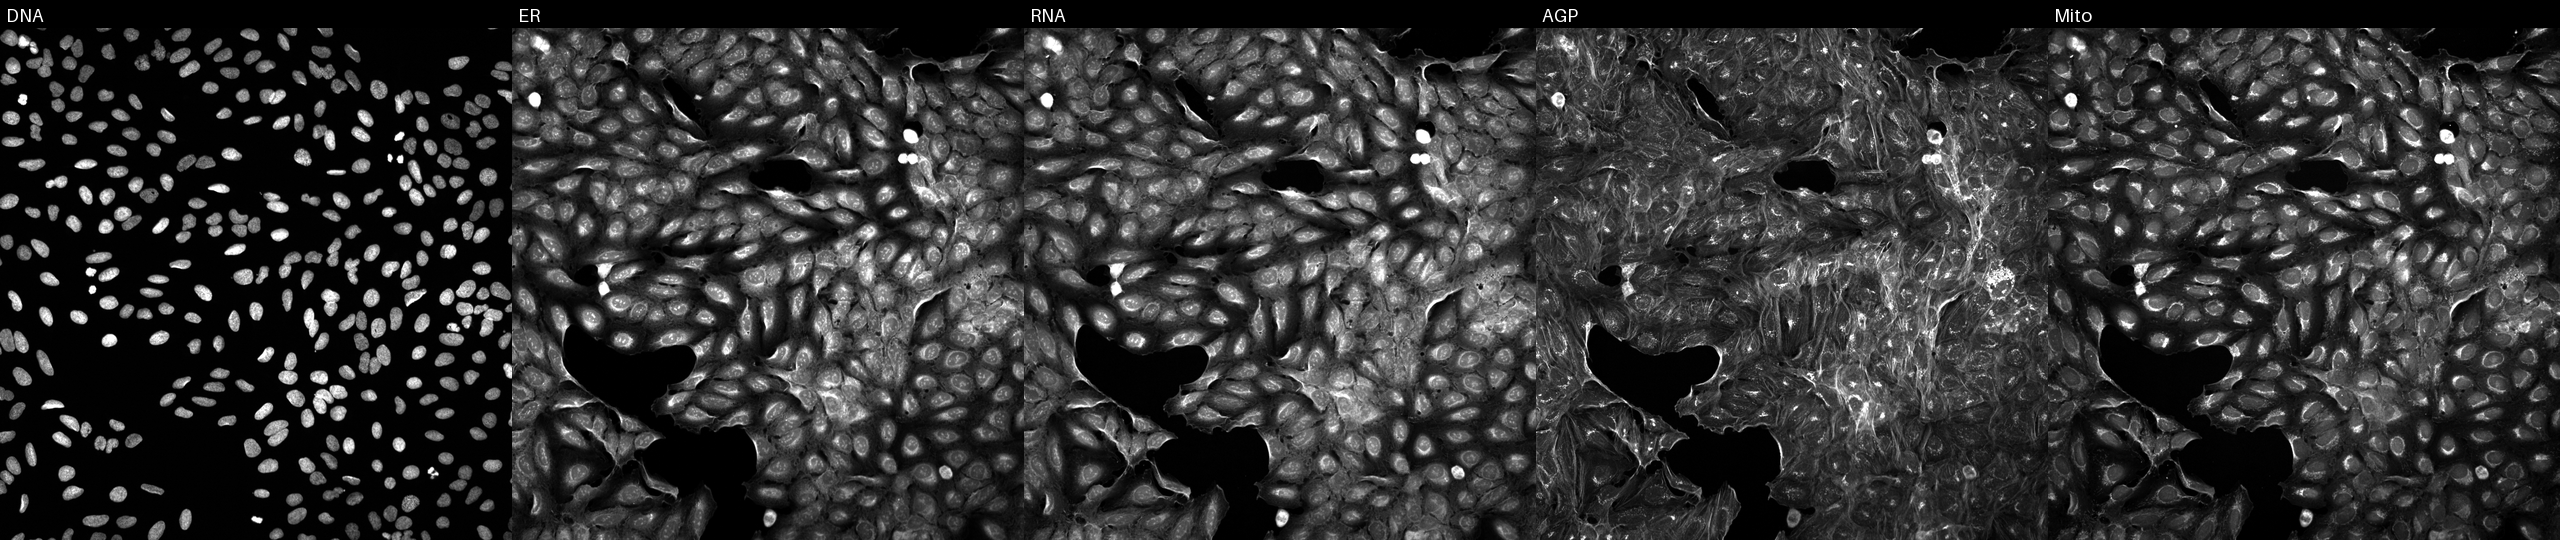
High-content fluorescence microscopy (Cell Painting). Cell line: U2OS. Perturbation: treated with a small-molecule compound (InChIKey QLYXGUTXYAMWML-UHFFFAOYSA-N) [SMILES: O=C(NCCNC(=O)c1nc(N2CCCC2)ncc1Cl)c1ccc(O)cc1]. From left to right: Hoechst 33342, concanavalin A, SYTO 14, phalloidin and WGA, MitoTracker.